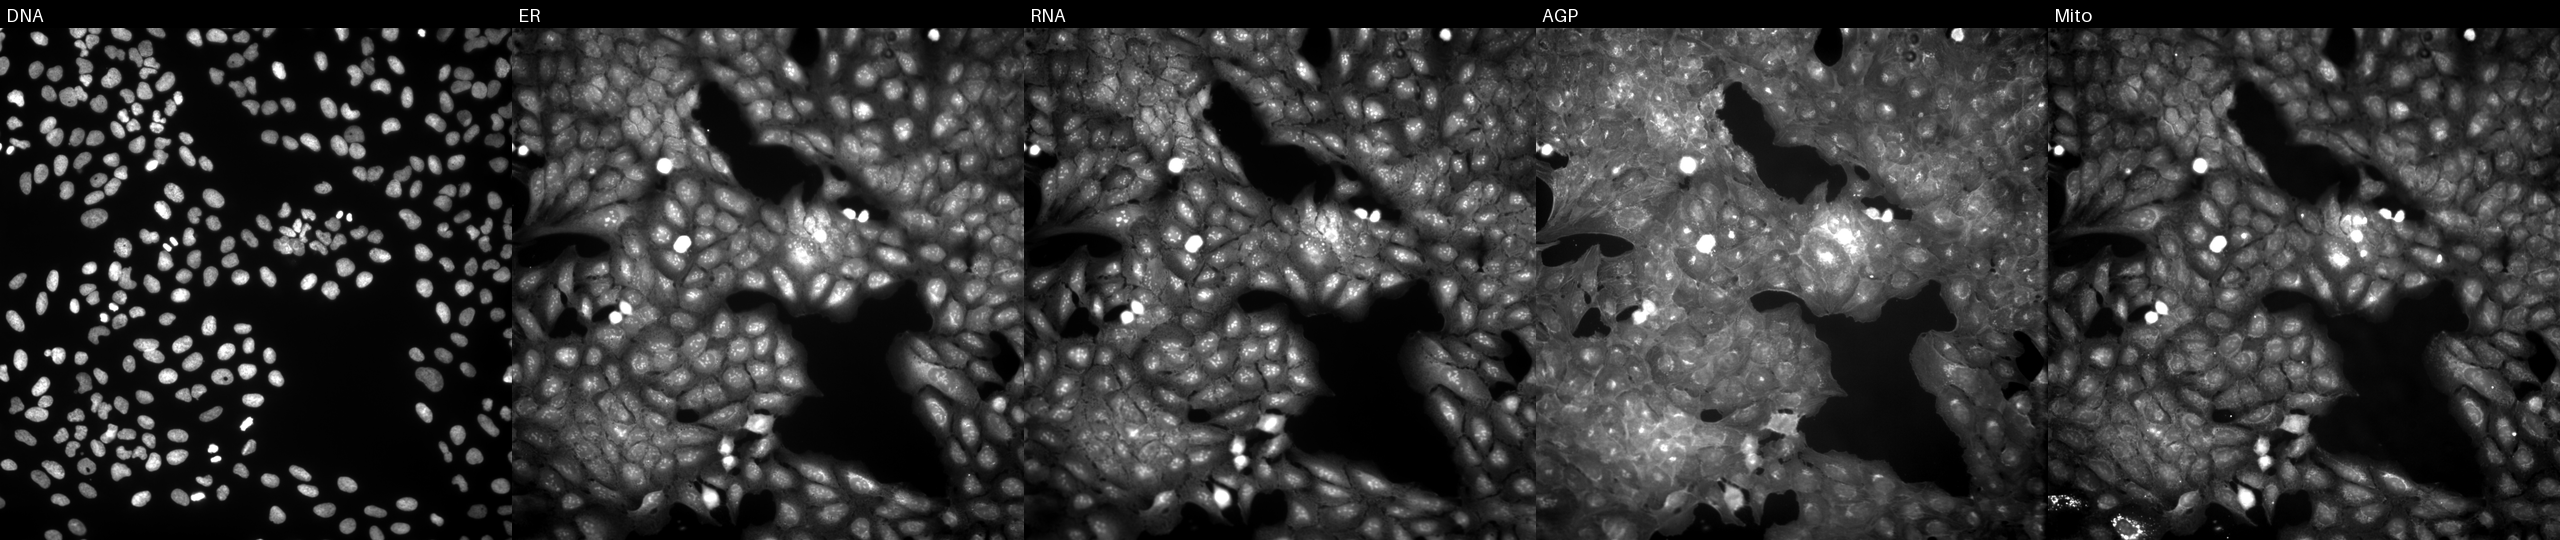
This image strip shows the five Cell Painting channels for a single field of U2OS cells perturbed with a small-molecule compound (InChIKey YIRGCZMUUPOQFF-UHFFFAOYSA-N) (JUMP id JCP2022_108702). Panels show, left to right, Hoechst 33342, concanavalin A, SYTO 14, phalloidin and WGA, MitoTracker.